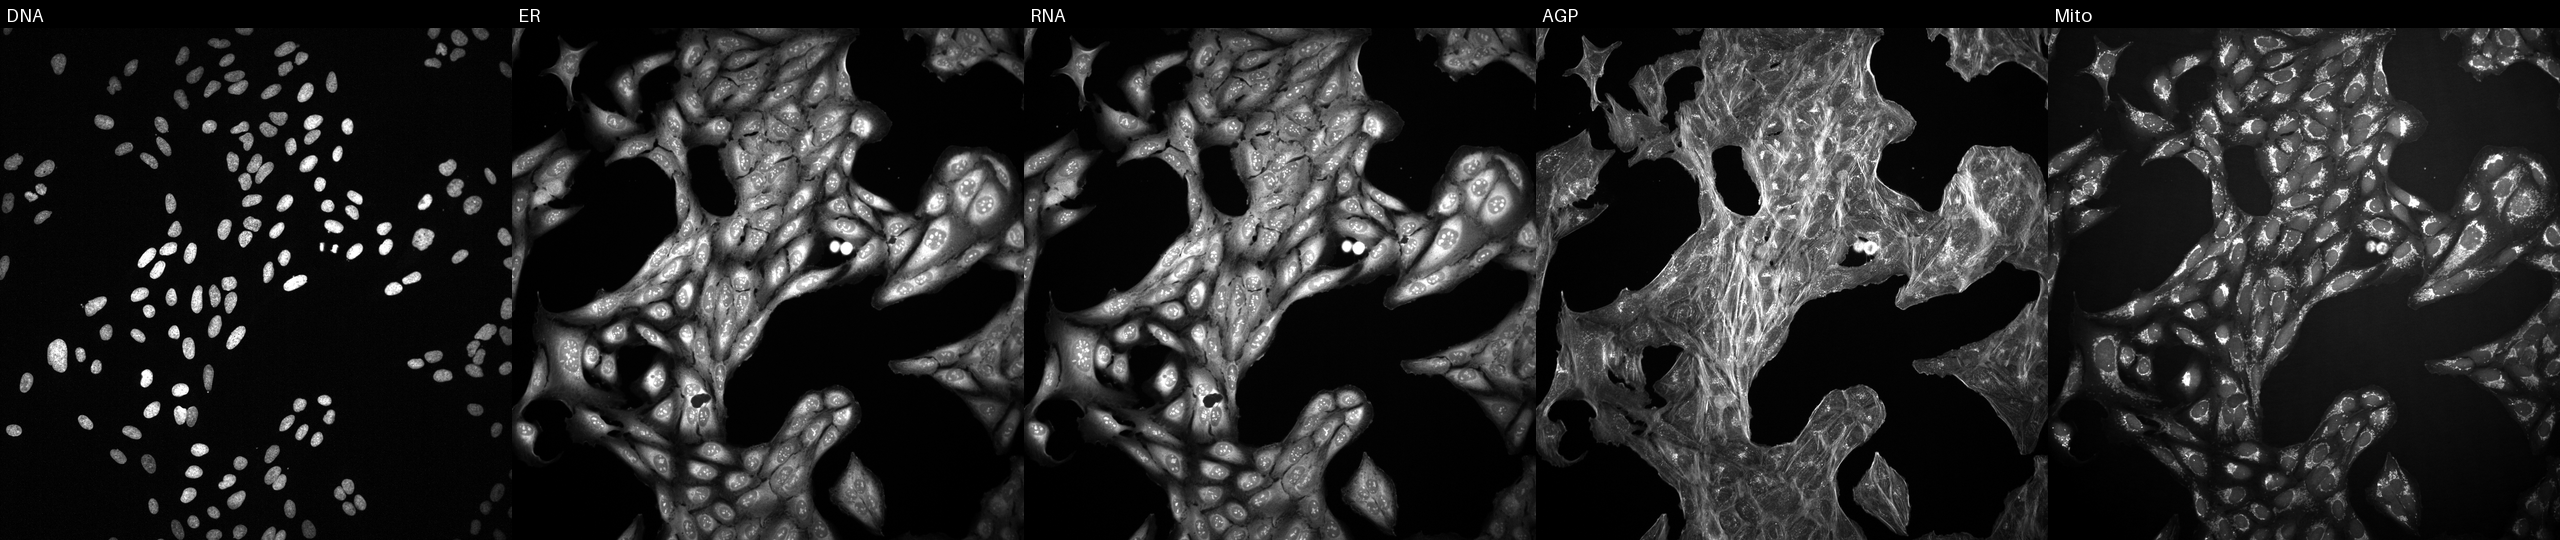
This image strip shows the five Cell Painting channels for a single field of U2OS cells exposed to a small-molecule compound (JUMP id JCP2022_105456). From left to right: DNA, ER, RNA, AGP, and Mito.